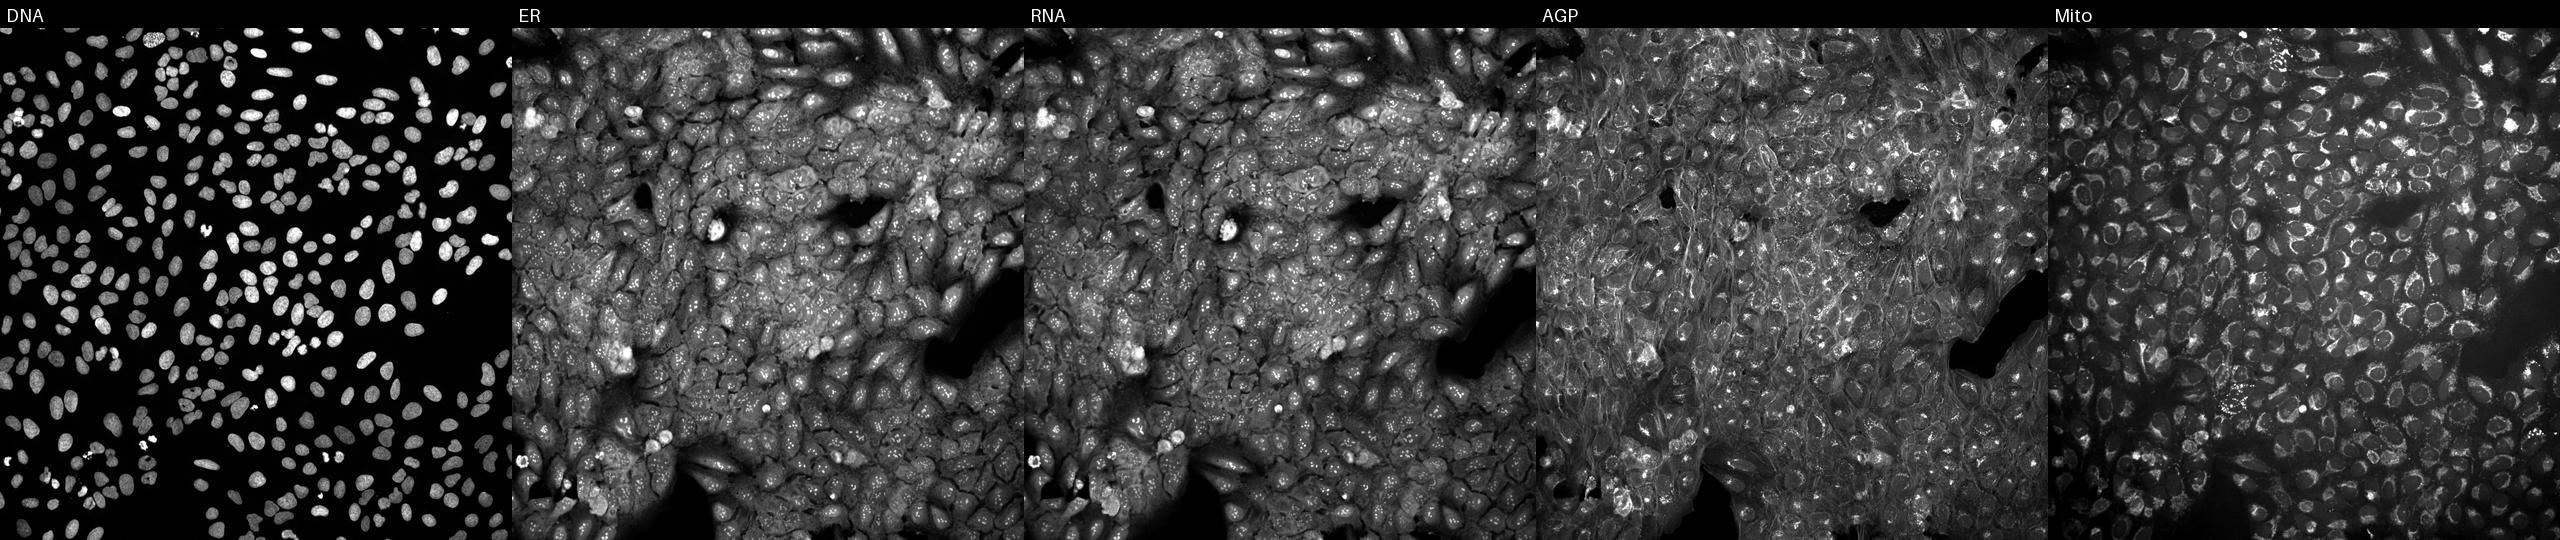
U2OS cells, Cell Painting assay, exposed to a small-molecule compound [SMILES: COc1ccc(-c2nn(CCNC(=O)c3ccc(Cl)cc3)c(=O)n2C2CC2)cc1] (JUMP id JCP2022_022587). From left to right: DNA (nuclei); ER (endoplasmic reticulum); RNA (nucleoli and cytoplasmic RNA); AGP (actin cytoskeleton, Golgi, and plasma membrane); Mito (mitochondria). Each panel is percentile-stretched 16-bit fluorescence.